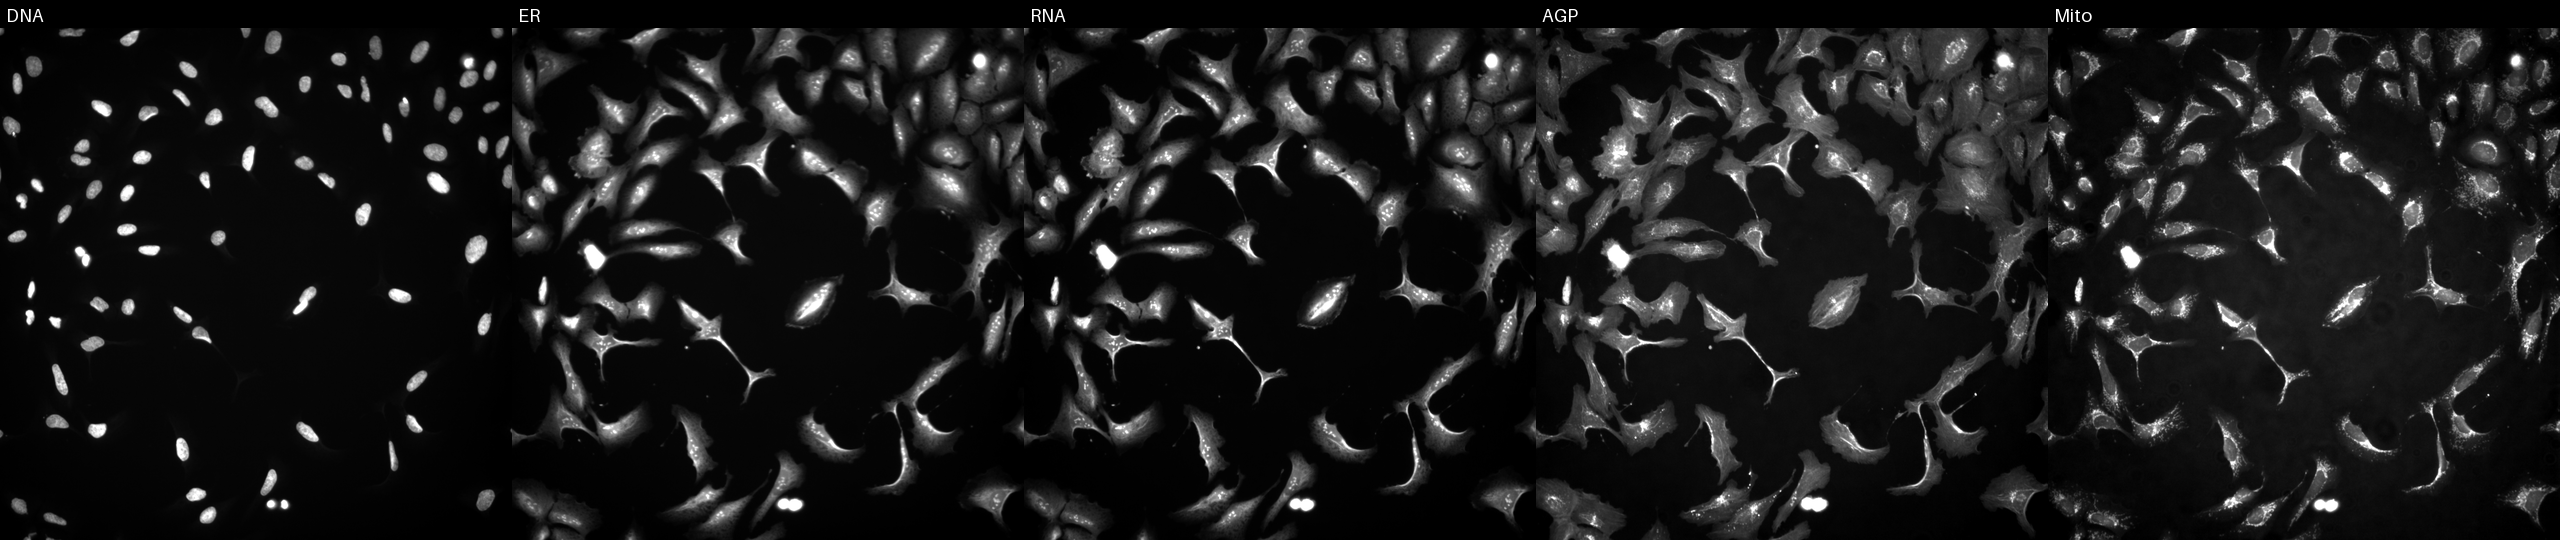
High-content fluorescence microscopy (Cell Painting). Cell line: U2OS. Perturbation: overexpressing DLX5 via ORF transduction (JUMP id JCP2022_900419). From left to right: DNA (nuclei); ER (endoplasmic reticulum); RNA (nucleoli and cytoplasmic RNA); AGP (actin cytoskeleton, Golgi, and plasma membrane); Mito (mitochondria).